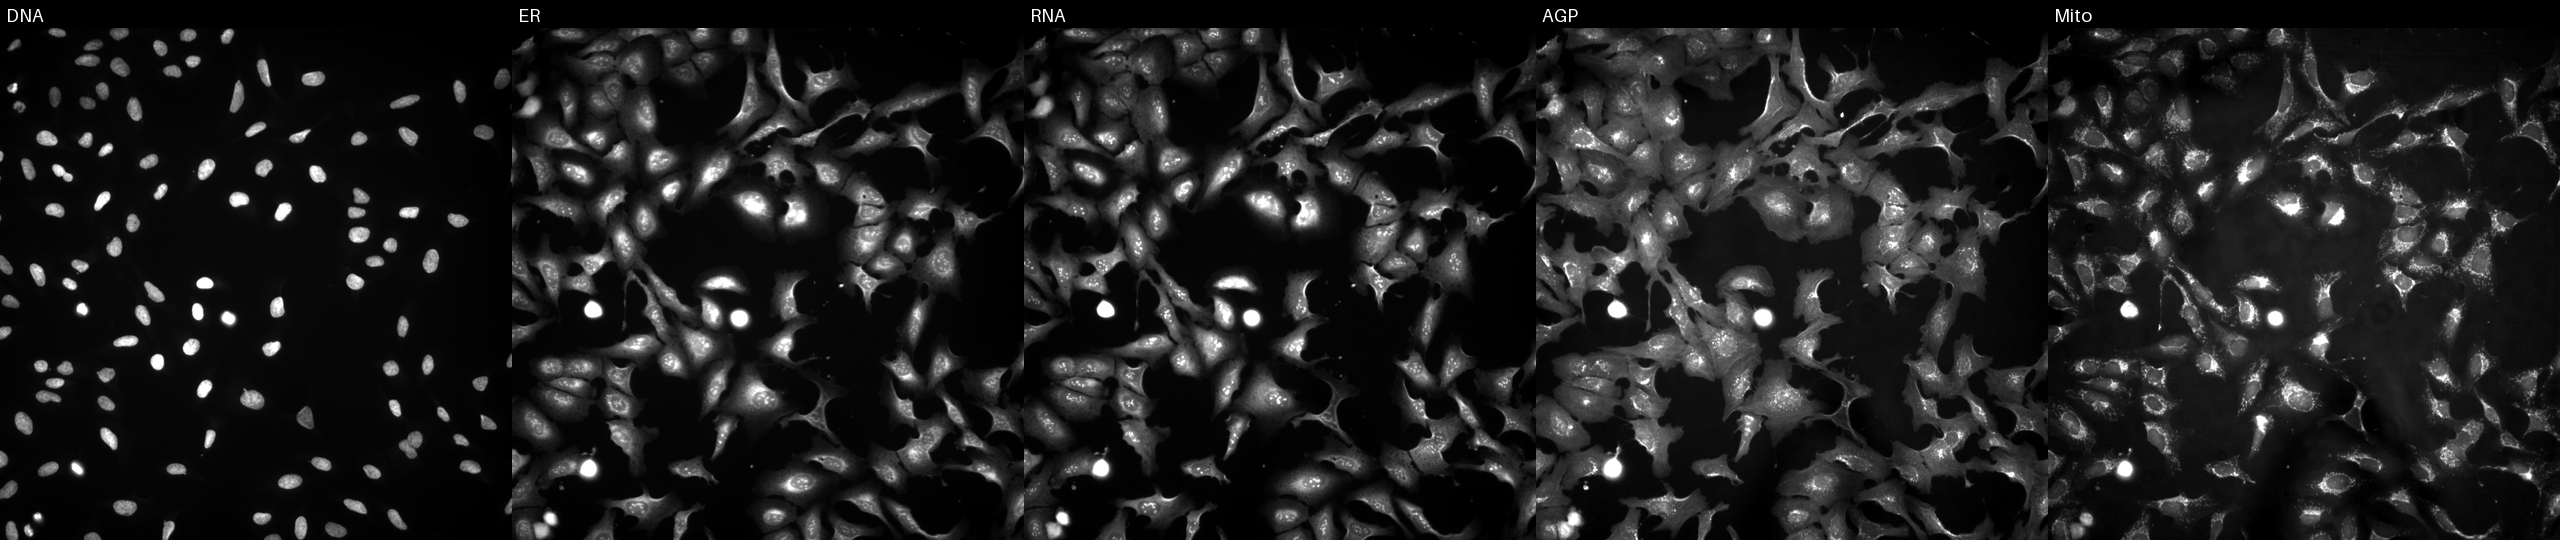
This image strip shows the five Cell Painting channels for a single field of U2OS cells transduced with an ORF construct for ANGPTL7 (JUMP id JCP2022_902210). Channels (left→right): DNA, ER, RNA, AGP, and Mito.